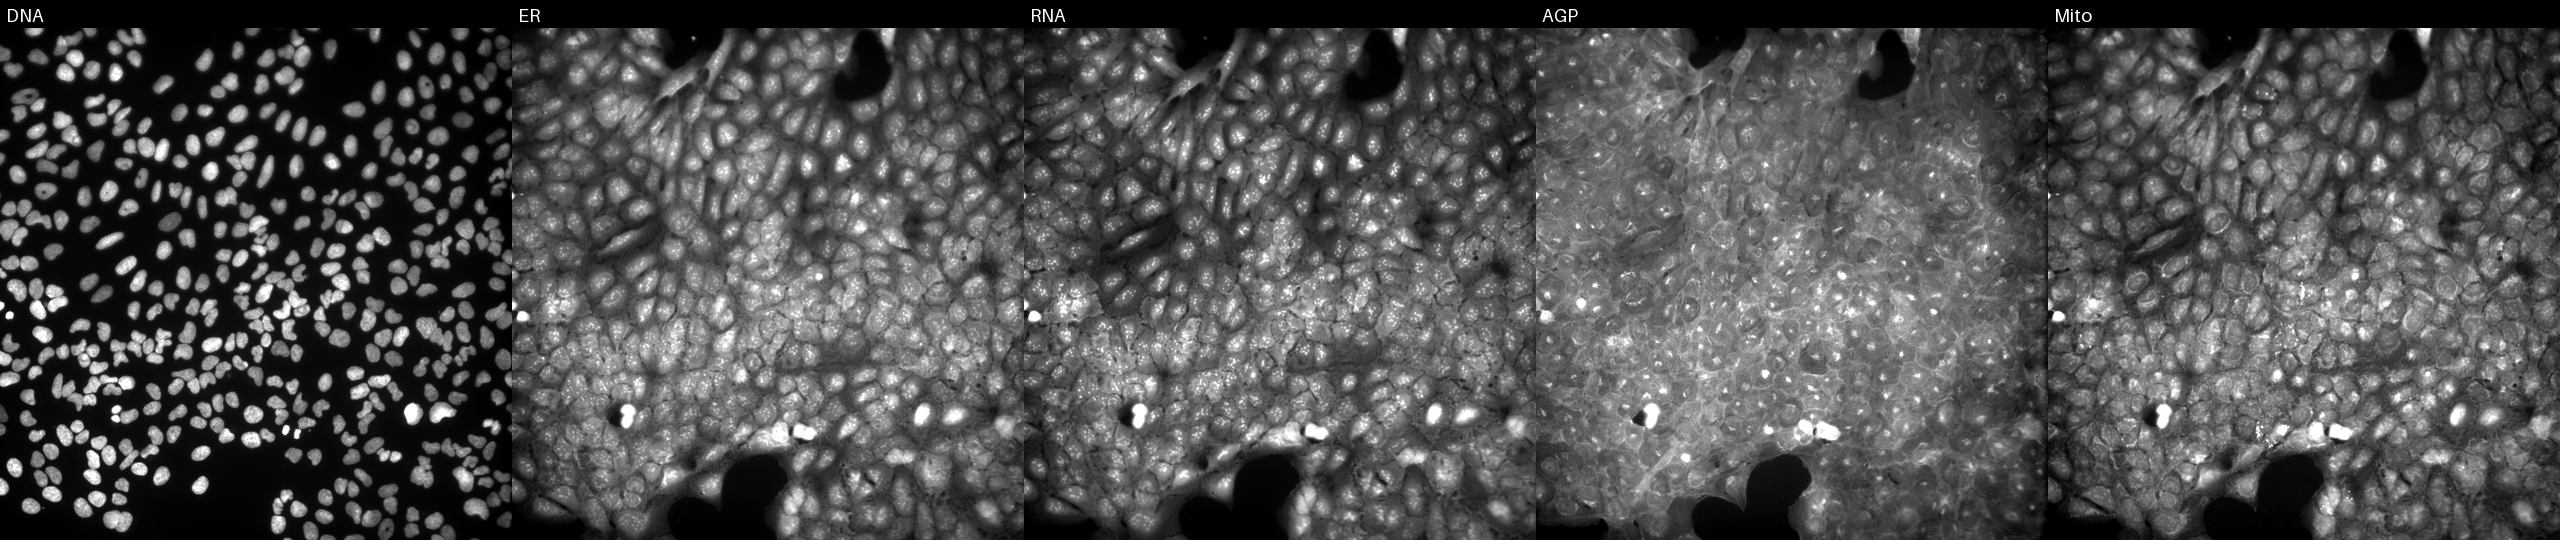
JUMP Cell Painting — COMPOUND plate. U2OS cells treated with a small-molecule compound (InChIKey IBVSZQNLCUIJMM-UHFFFAOYSA-N) (JUMP id JCP2022_034084). Panels show, left to right, Hoechst 33342, concanavalin A, SYTO 14, phalloidin and WGA, MitoTracker. Source 9, plate GR00003382, well AA30.